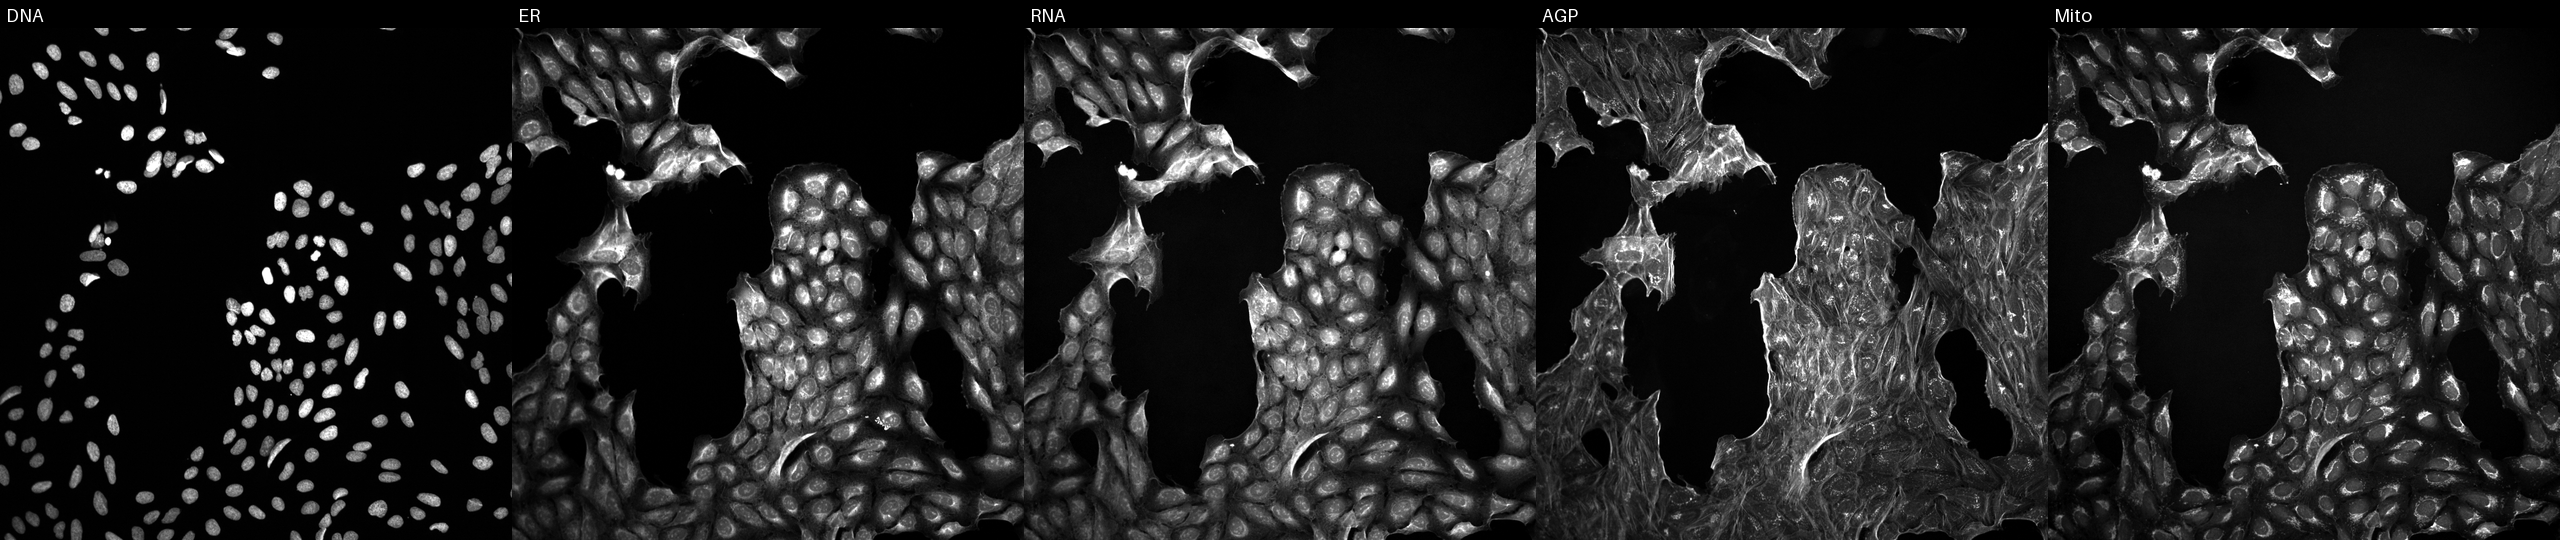
U2OS cells, Cell Painting assay, treated with a small-molecule compound [SMILES: O=C(O)c1ccccc1O]. Channels (left→right): Hoechst 33342, concanavalin A, SYTO 14, phalloidin and WGA, MitoTracker. Each panel is percentile-stretched 16-bit fluorescence.